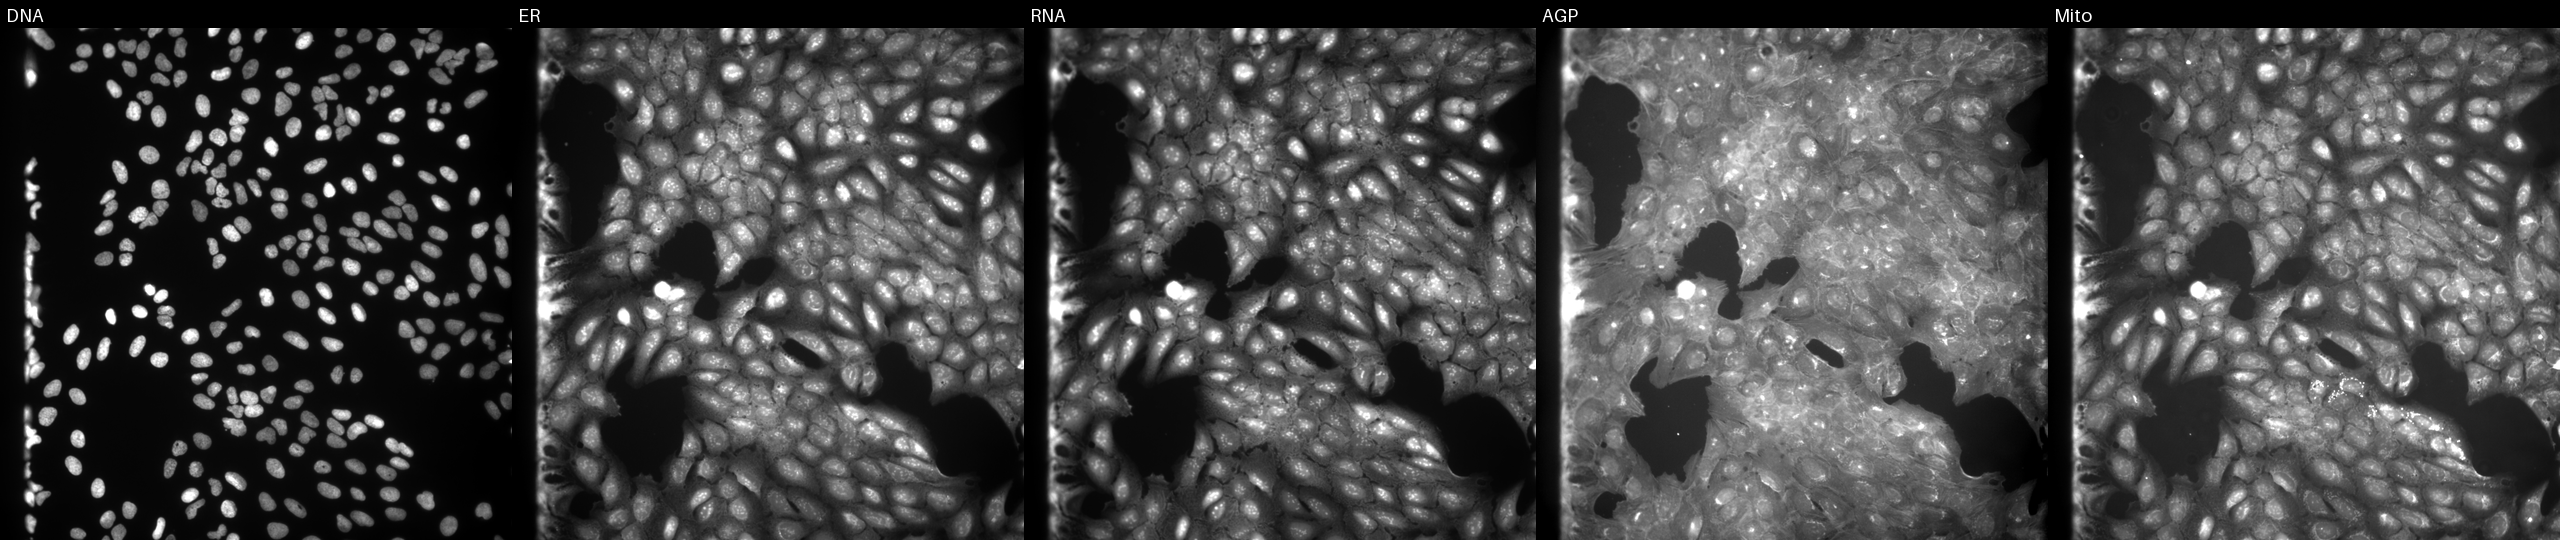
U2OS cells, Cell Painting assay, treated with a small-molecule compound (JUMP id JCP2022_059692). Panels show, left to right, Hoechst 33342, concanavalin A, SYTO 14, phalloidin and WGA, MitoTracker. Each panel is percentile-stretched 16-bit fluorescence.